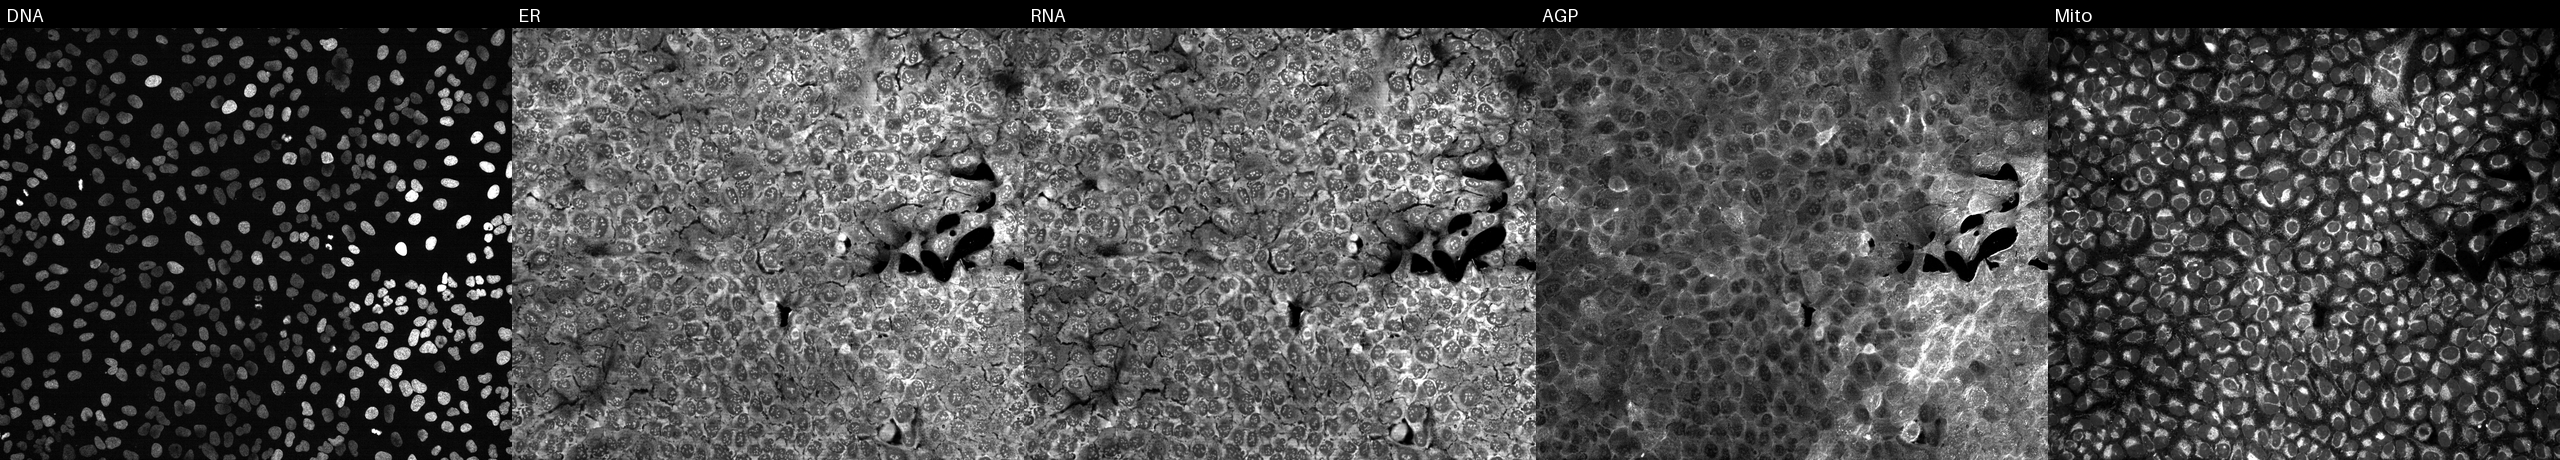
Five-channel Cell Painting image of U2OS cells with CD3G knocked out by CRISPR. From left to right: DNA, ER, RNA, AGP, and Mito.